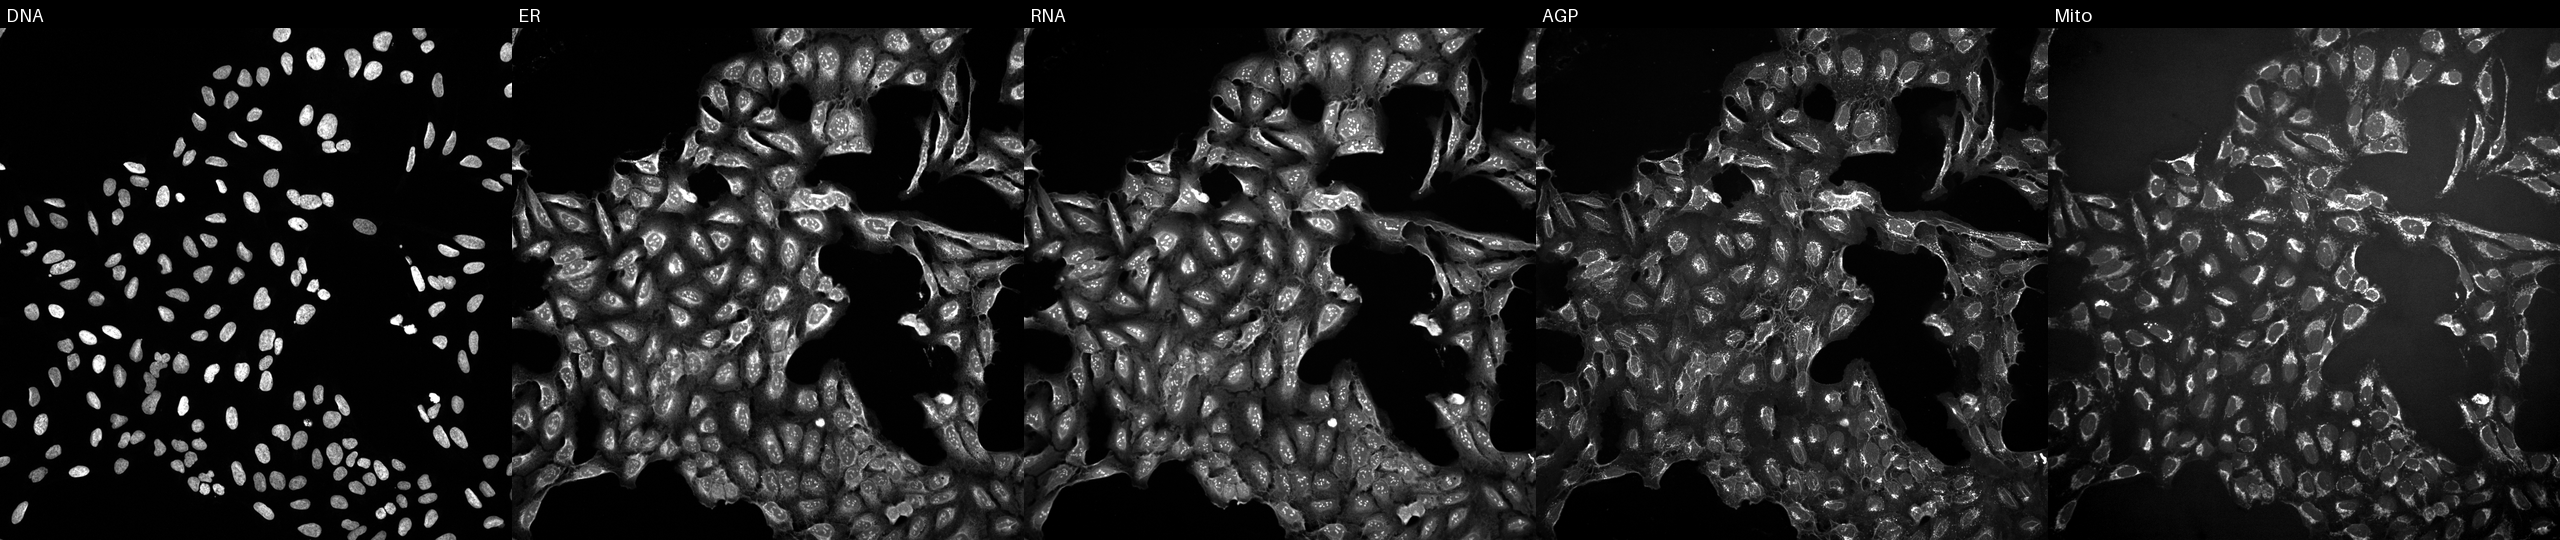
JUMP Cell Painting — TARGET2 plate. U2OS cells treated with a small-molecule compound (InChIKey WDENQIQQYWYTPO-UHFFFAOYSA-N). Panels show, left to right, Hoechst 33342, concanavalin A, SYTO 14, phalloidin and WGA, MitoTracker. Source 10, plate Dest210803-153958, well P07.